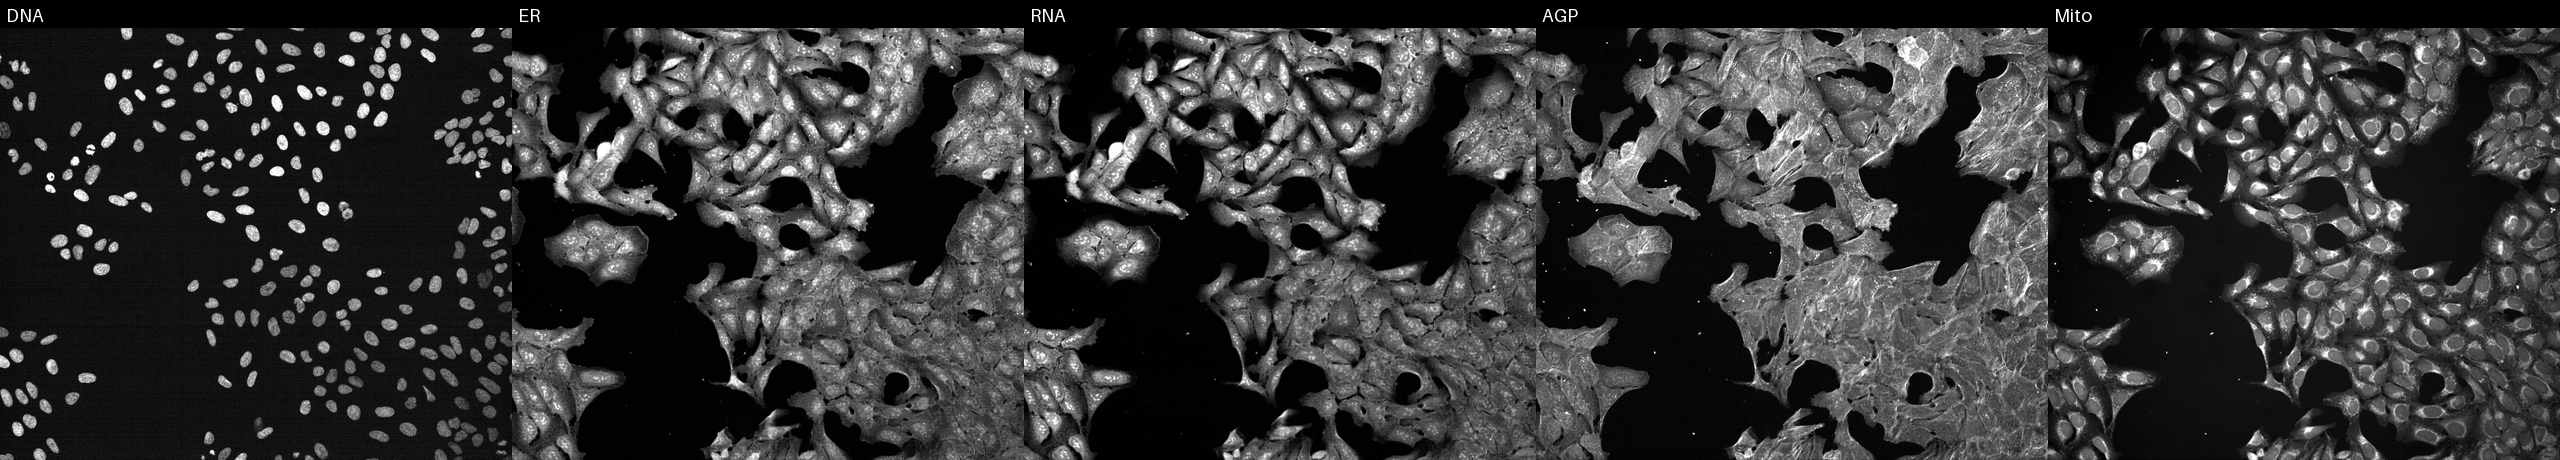
This image strip shows the five Cell Painting channels for a single field of U2OS cells exposed to a small-molecule compound (InChIKey OUZWUKMCLIBBOG-UHFFFAOYSA-N). The five panels, left to right, show DNA, ER, RNA, AGP, and Mito.